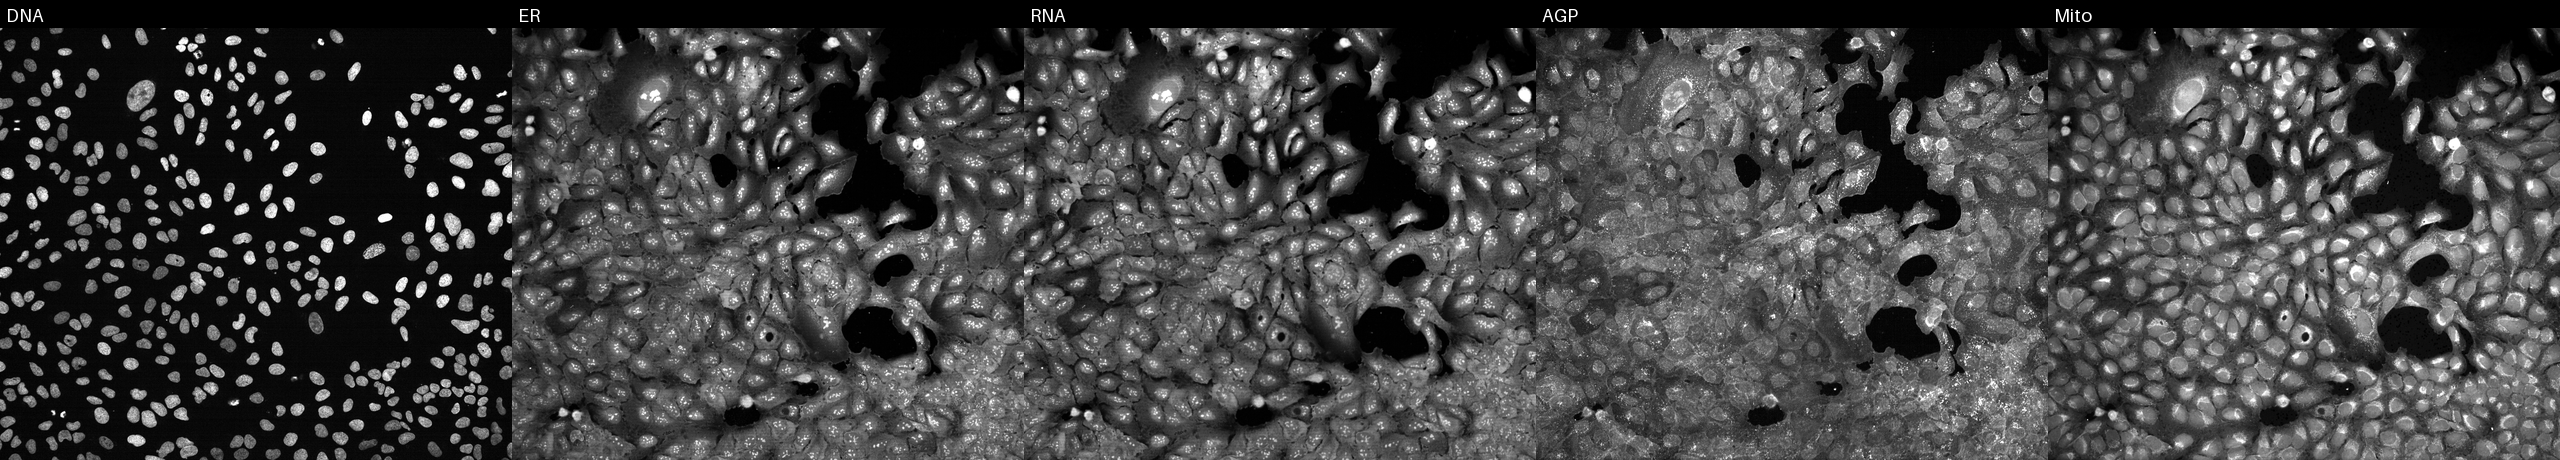
High-content fluorescence microscopy (Cell Painting). Cell line: U2OS. Perturbation: following CRISPR knockout of ALDH1L2 (JUMP id JCP2022_800387). Channels (left→right): Hoechst 33342, concanavalin A, SYTO 14, phalloidin and WGA, MitoTracker. Source 13, plate CP-CC9-R1-02, well G07.